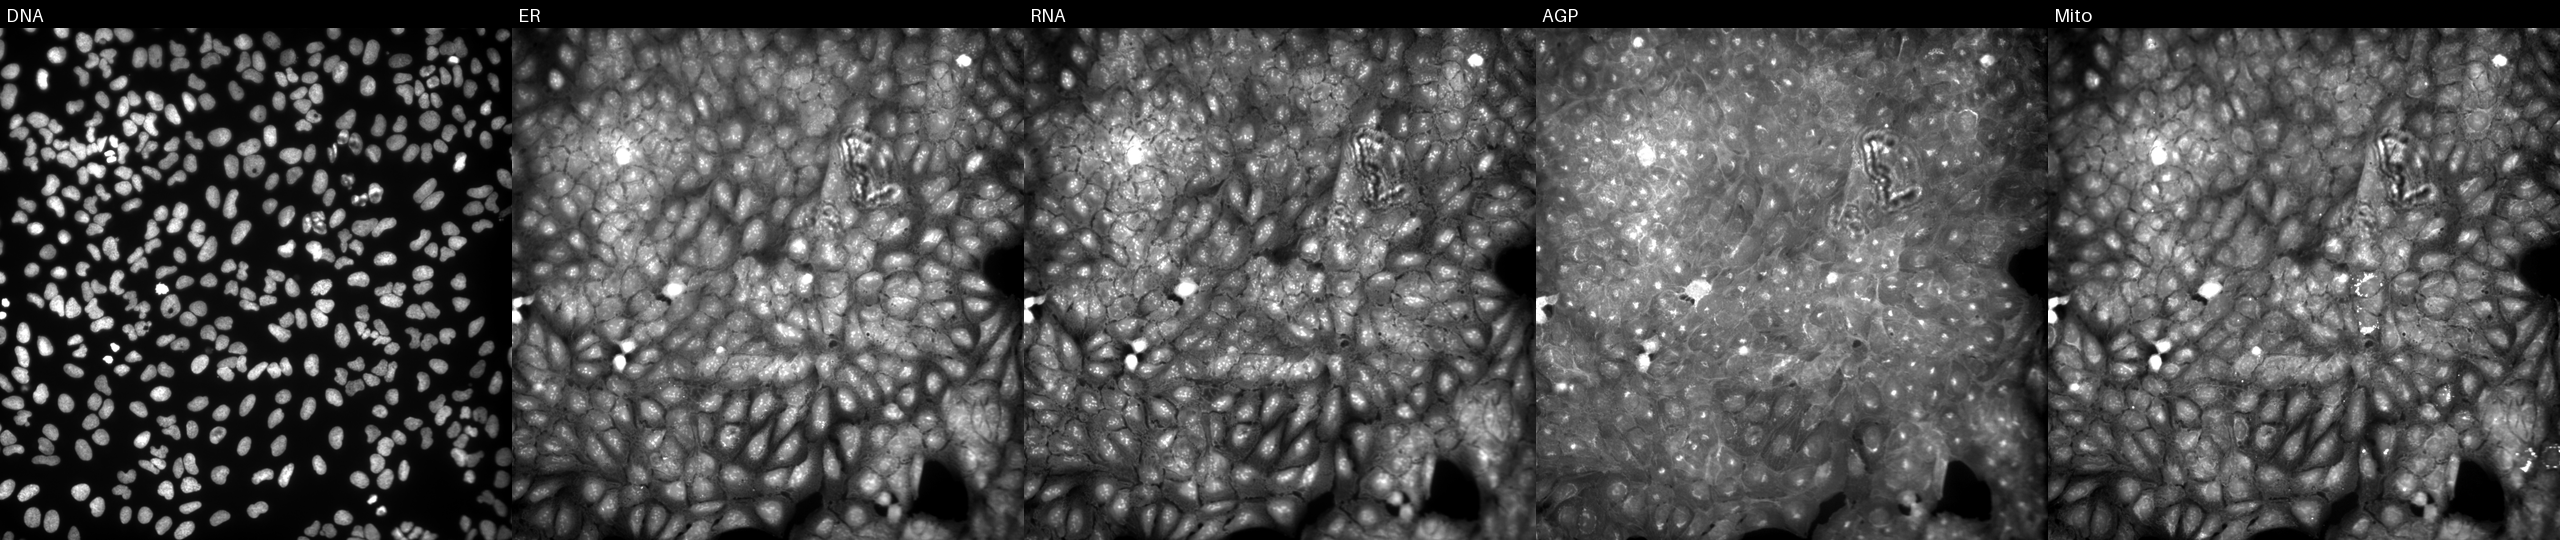
Panels show, left to right, DNA (nuclei); ER (endoplasmic reticulum); RNA (nucleoli and cytoplasmic RNA); AGP (actin cytoskeleton, Golgi, and plasma membrane); Mito (mitochondria). U2OS osteosarcoma cells treated with a small-molecule compound (JUMP id JCP2022_094862). Cell Painting assay, JUMP-CP dataset.